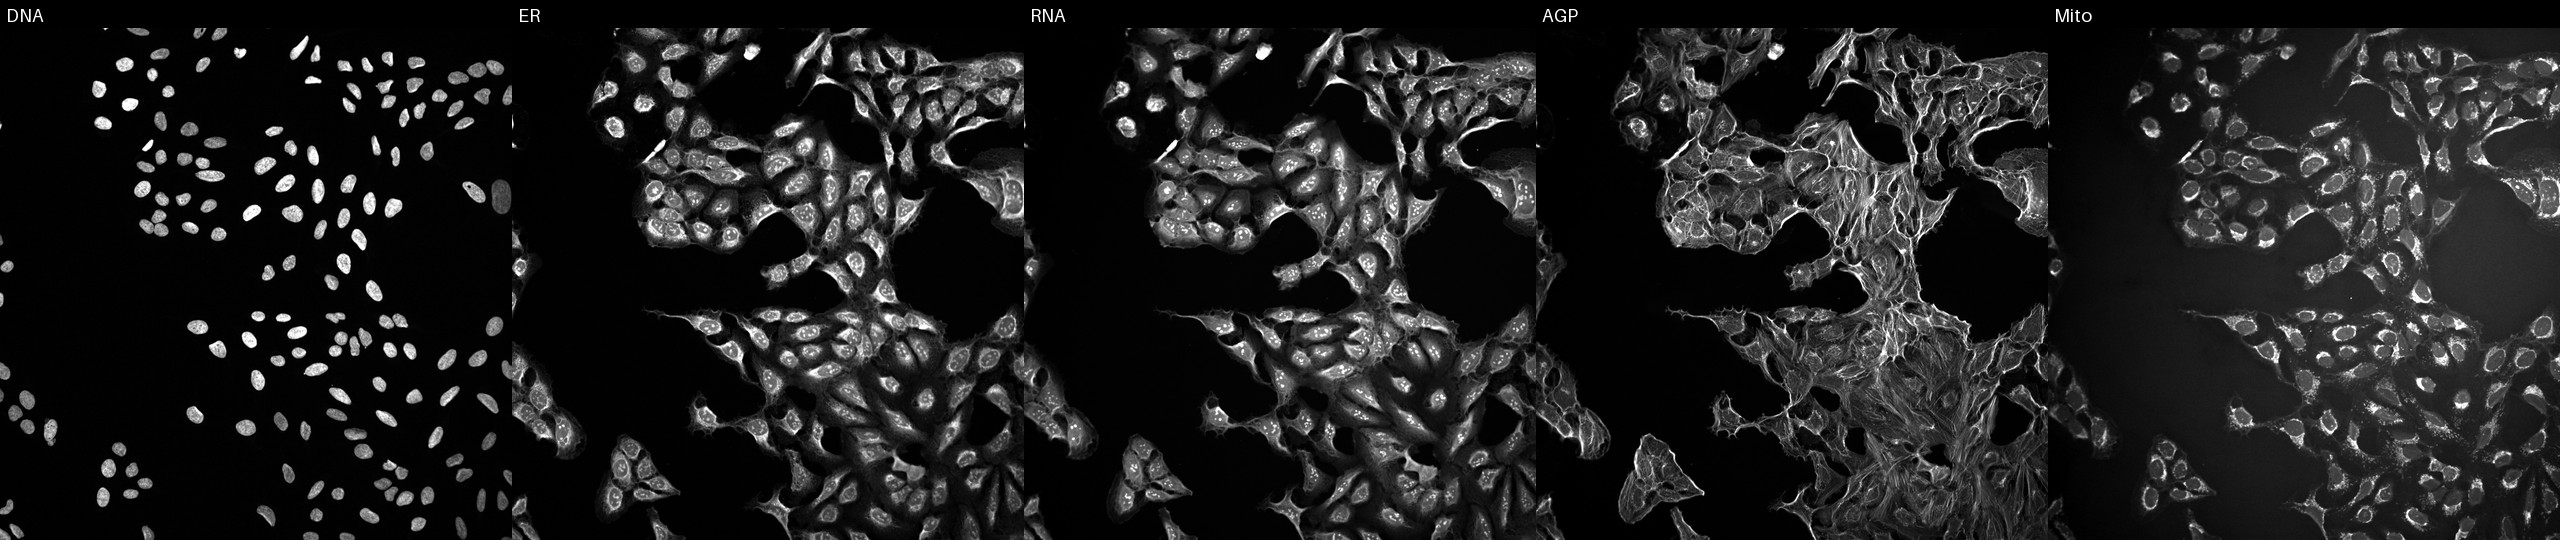
JUMP Cell Painting — TARGET2 plate. U2OS cells exposed to a small-molecule compound (InChIKey KJFMBFZCATUALV-UHFFFAOYSA-N). The five panels, left to right, show DNA (nuclei); ER (endoplasmic reticulum); RNA (nucleoli and cytoplasmic RNA); AGP (actin cytoskeleton, Golgi, and plasma membrane); Mito (mitochondria). Source 10, plate Dest210727-153003, well O16.